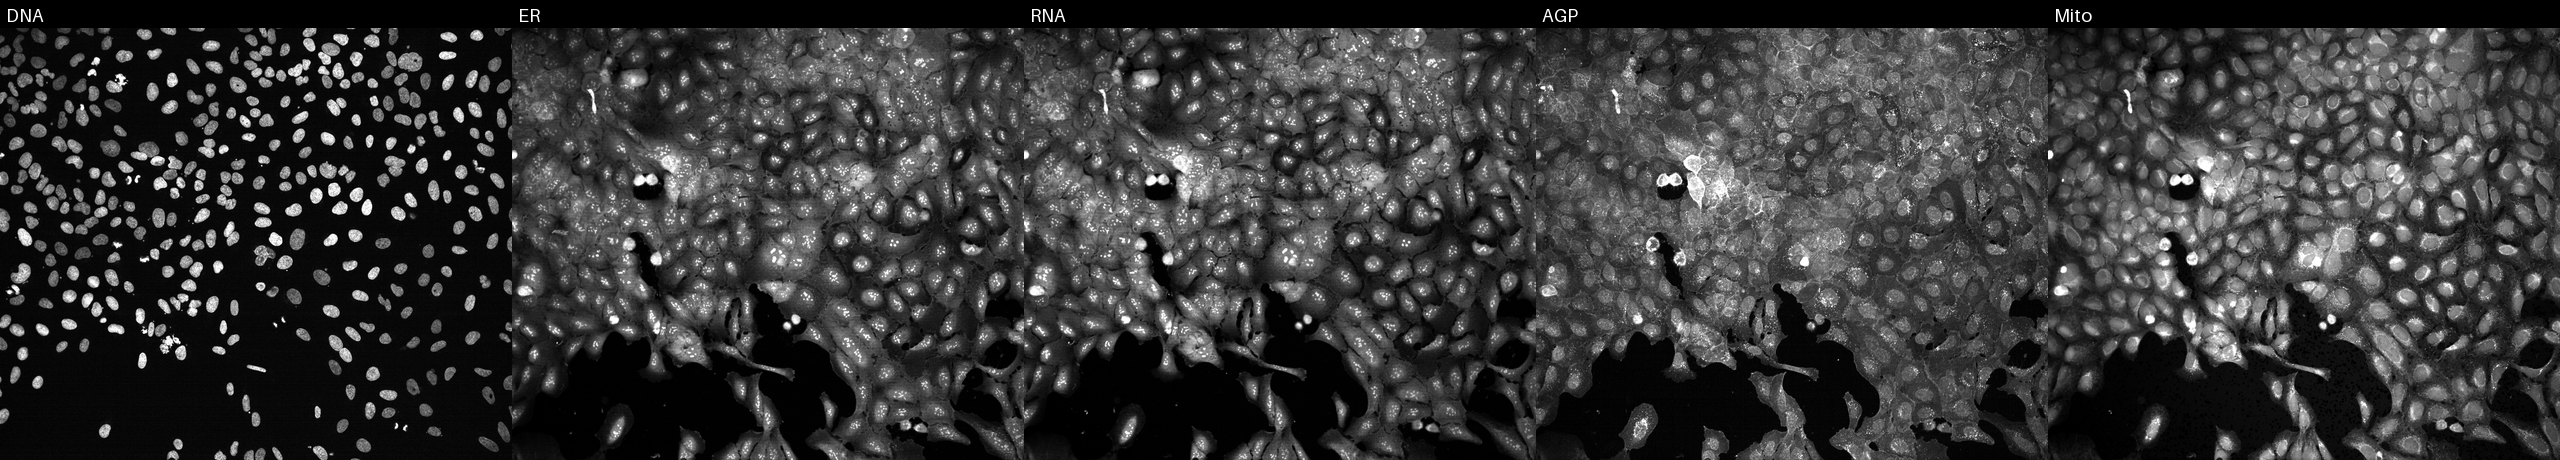
U2OS cells, Cell Painting assay, following CRISPR knockout of EIF4E3. Channels (left→right): DNA (nuclei); ER (endoplasmic reticulum); RNA (nucleoli and cytoplasmic RNA); AGP (actin cytoskeleton, Golgi, and plasma membrane); Mito (mitochondria). Each panel is percentile-stretched 16-bit fluorescence.